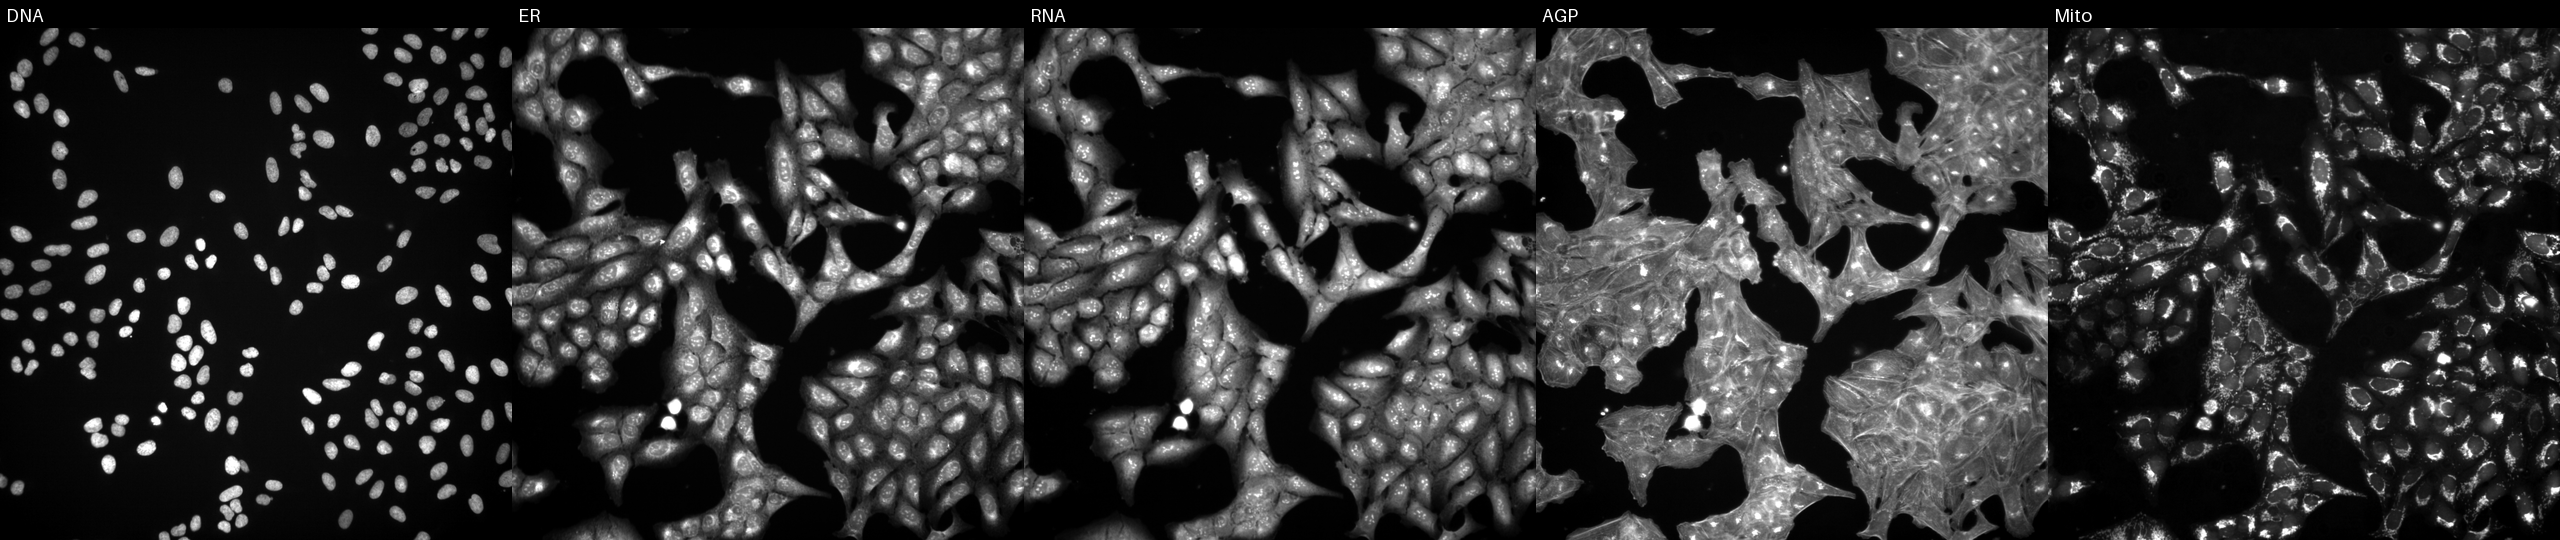
Channels (left→right): DNA, ER, RNA, AGP, and Mito. U2OS osteosarcoma cells perturbed with a small-molecule compound (InChIKey JDVVGAQPNNXQDW-UHFFFAOYSA-N) (JUMP id JCP2022_039116). Cell Painting assay, JUMP-CP dataset. Source 3, plate JCPQC051, well N21.